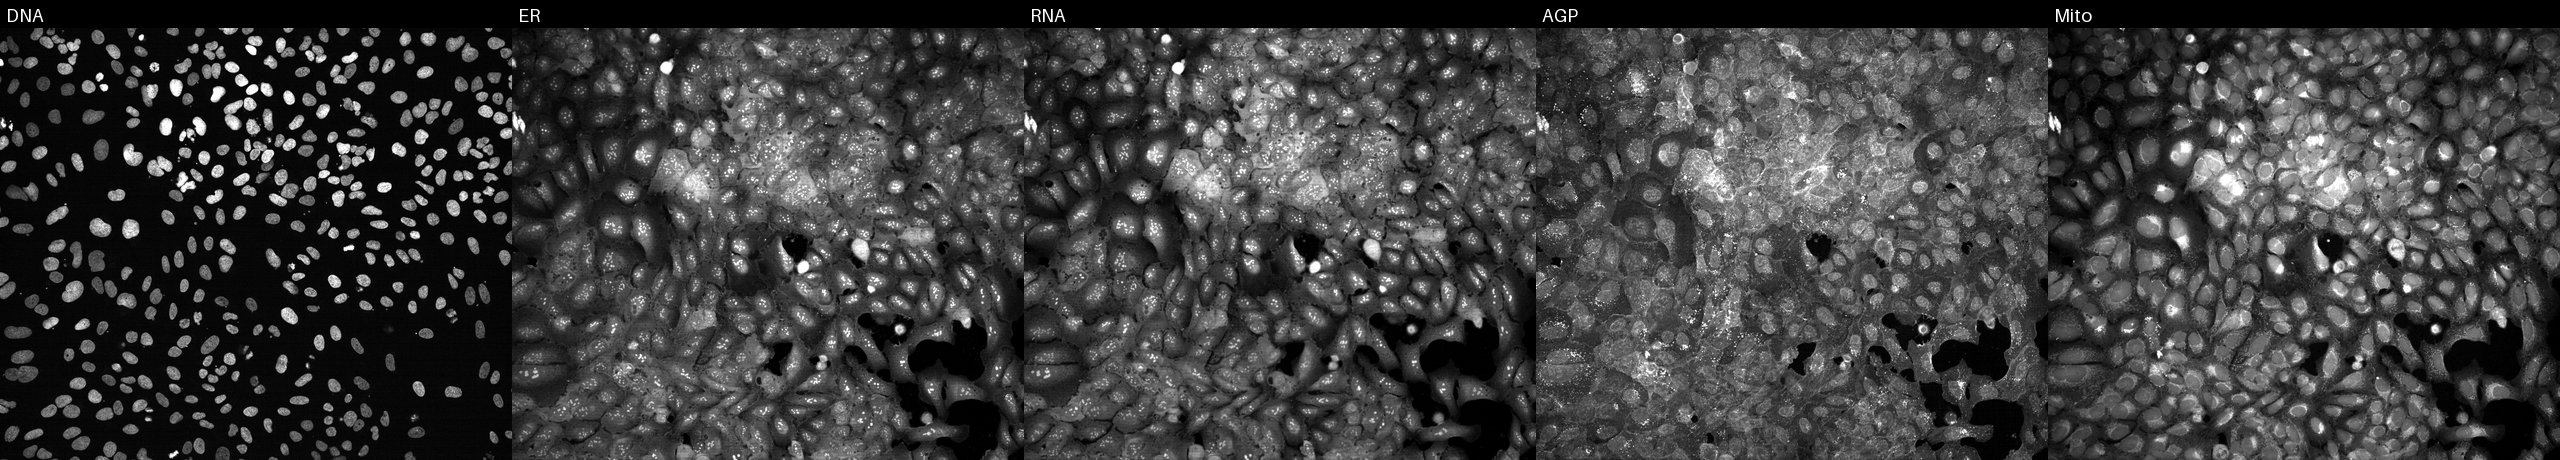
JUMP Cell Painting — CRISPR plate. U2OS cells following CRISPR knockout of MRPL9. Panels show, left to right, DNA, ER, RNA, AGP, and Mito.